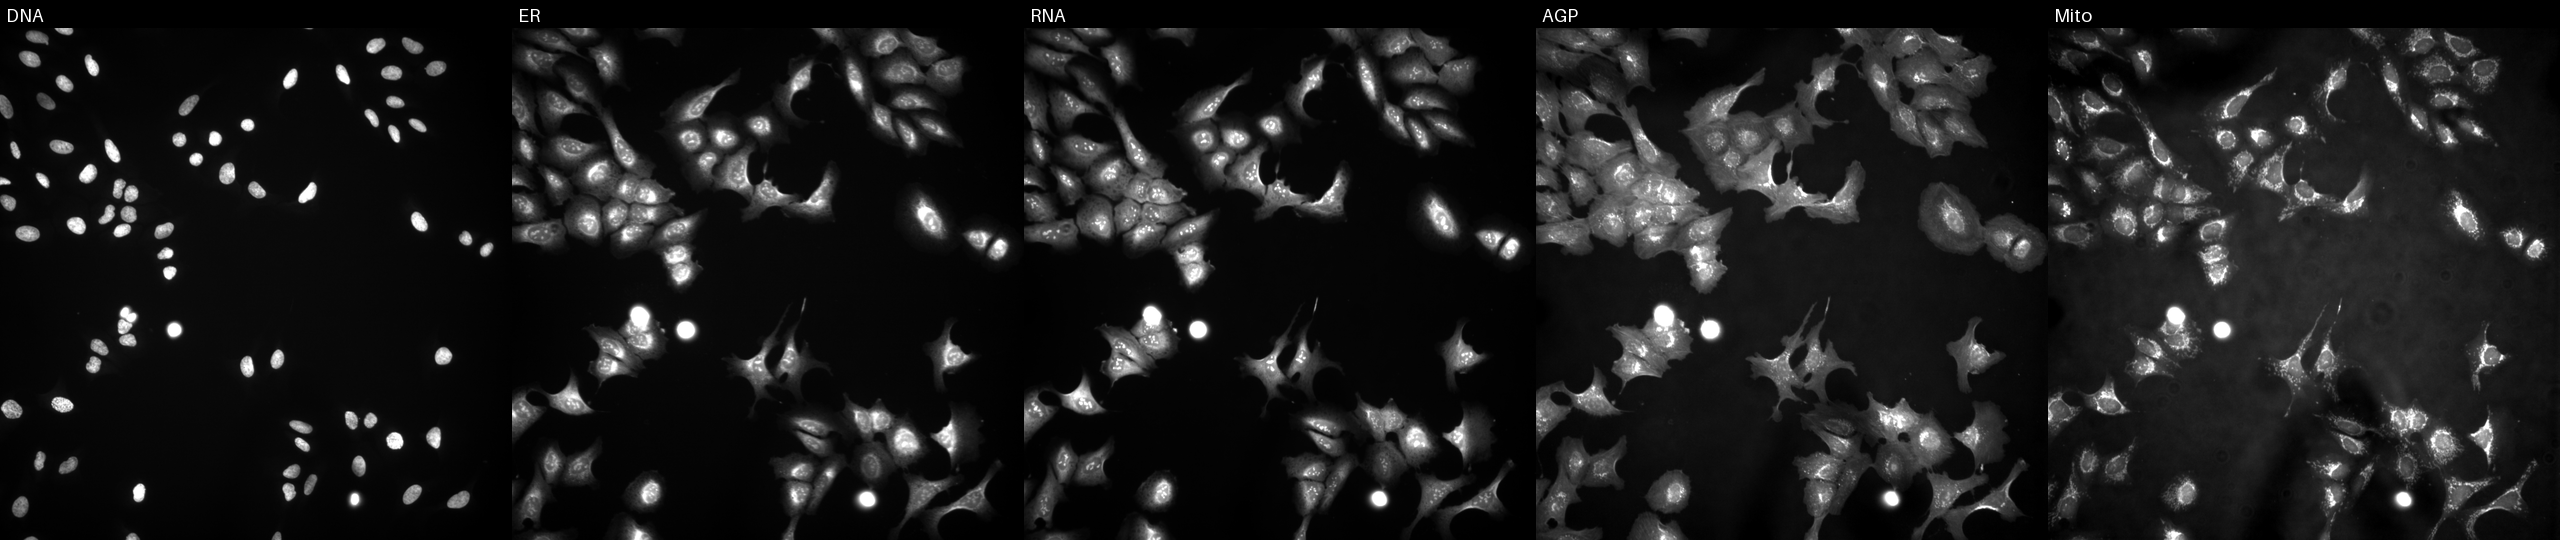
Channels (left→right): DNA (nuclei); ER (endoplasmic reticulum); RNA (nucleoli and cytoplasmic RNA); AGP (actin cytoskeleton, Golgi, and plasma membrane); Mito (mitochondria). U2OS osteosarcoma cells with DUSP12 overexpressed (ORF). Cell Painting assay, JUMP-CP dataset. Source 4, plate BR00121543, well P15.